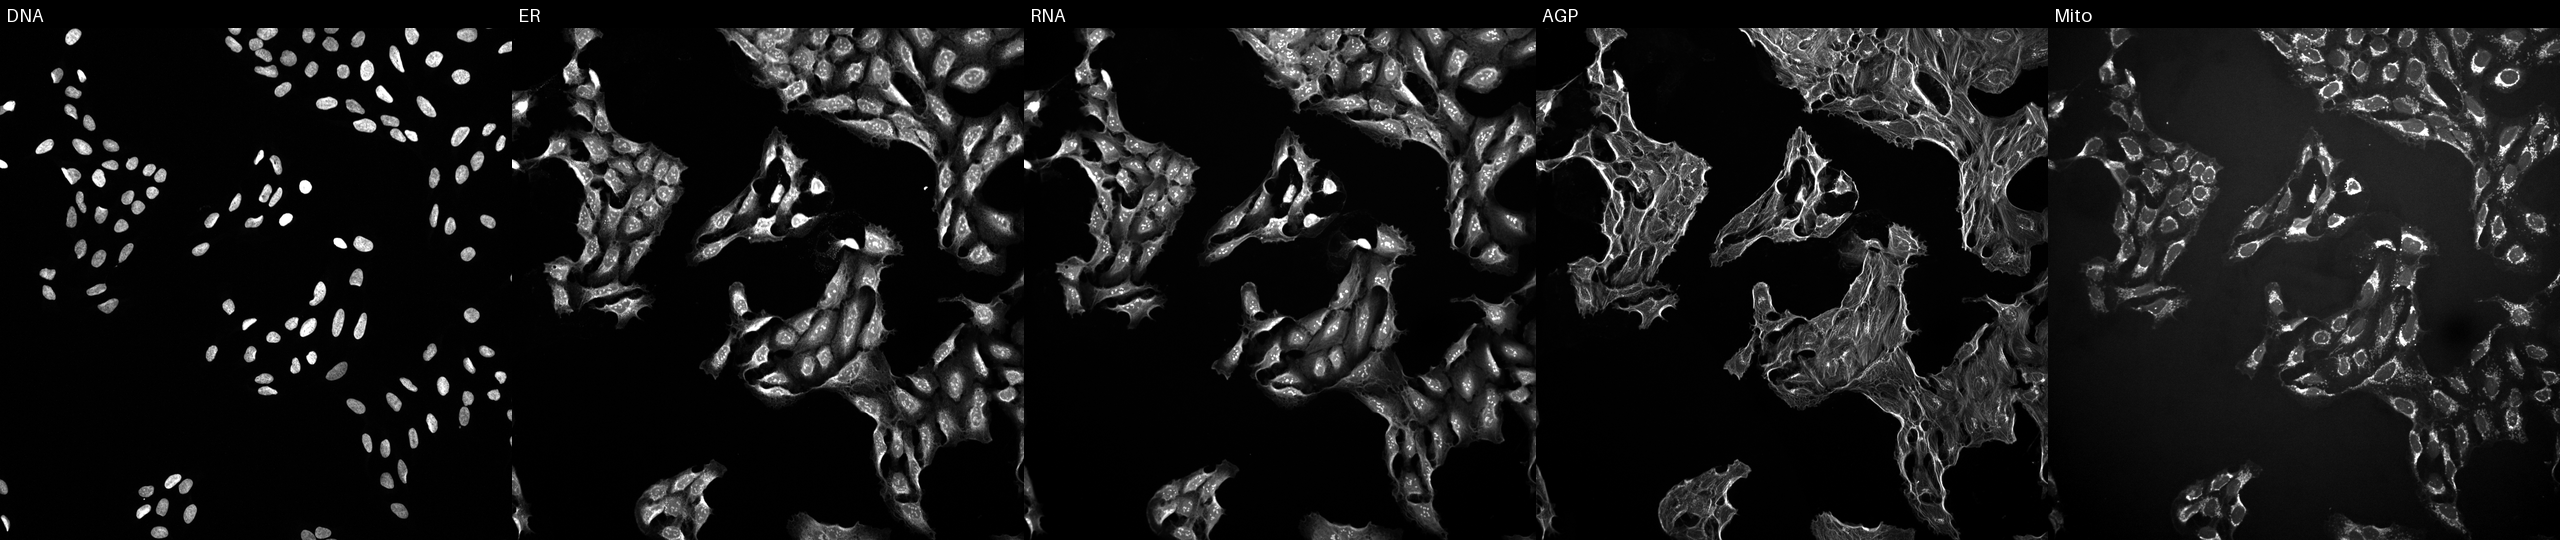
The five panels, left to right, show Hoechst 33342, concanavalin A, SYTO 14, phalloidin and WGA, MitoTracker. U2OS osteosarcoma cells treated with a small-molecule compound (InChIKey XXYGTCZJJLTAGH-UHFFFAOYSA-N). Cell Painting assay, JUMP-CP dataset. Source 10, plate Dest210726-160150, well J06.